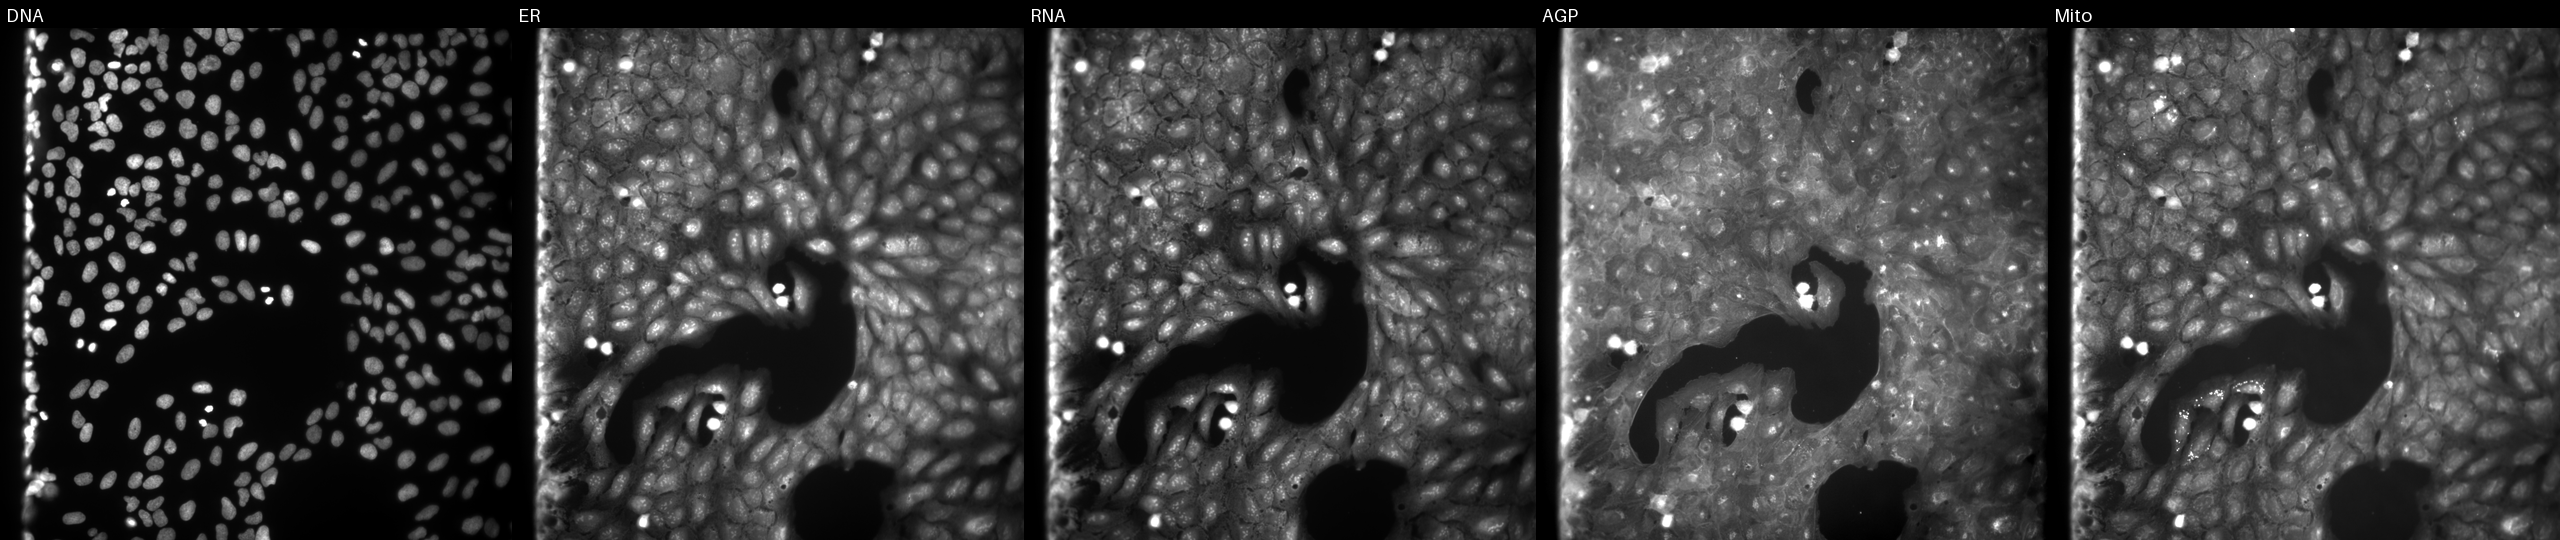
This image strip shows the five Cell Painting channels for a single field of U2OS cells perturbed with a small-molecule compound (InChIKey ODYFMVPOLQSSRU-UHFFFAOYSA-N). Channels (left→right): DNA, ER, RNA, AGP, and Mito.